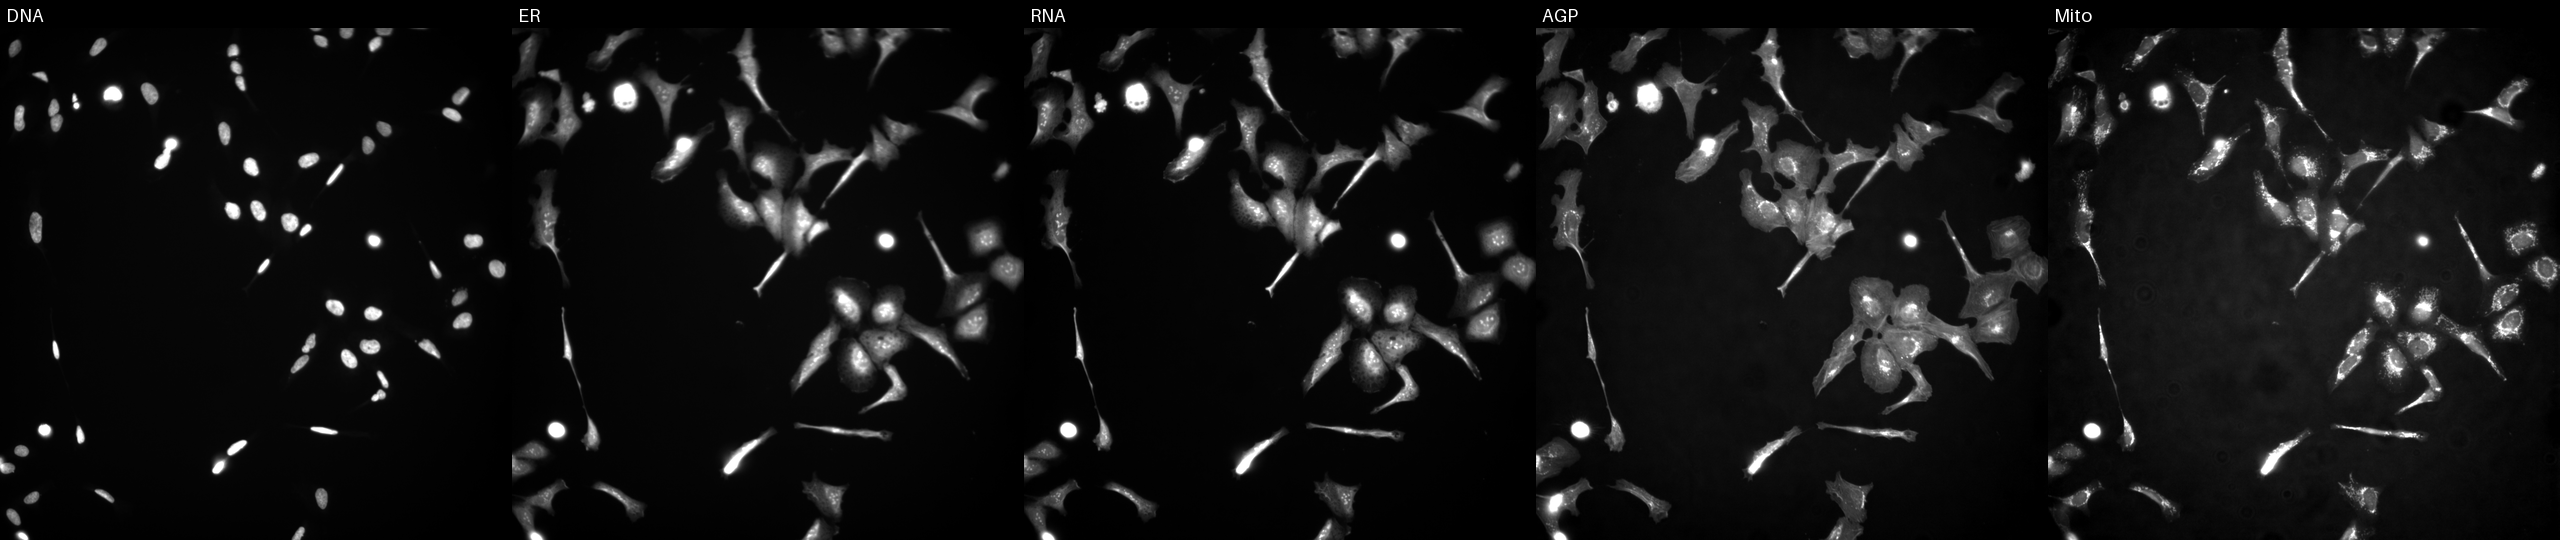
JUMP Cell Painting — ORF plate. U2OS cells transduced with an ORF construct for ZNF296 (JUMP id JCP2022_904790). Panels show, left to right, DNA (nuclei); ER (endoplasmic reticulum); RNA (nucleoli and cytoplasmic RNA); AGP (actin cytoskeleton, Golgi, and plasma membrane); Mito (mitochondria).